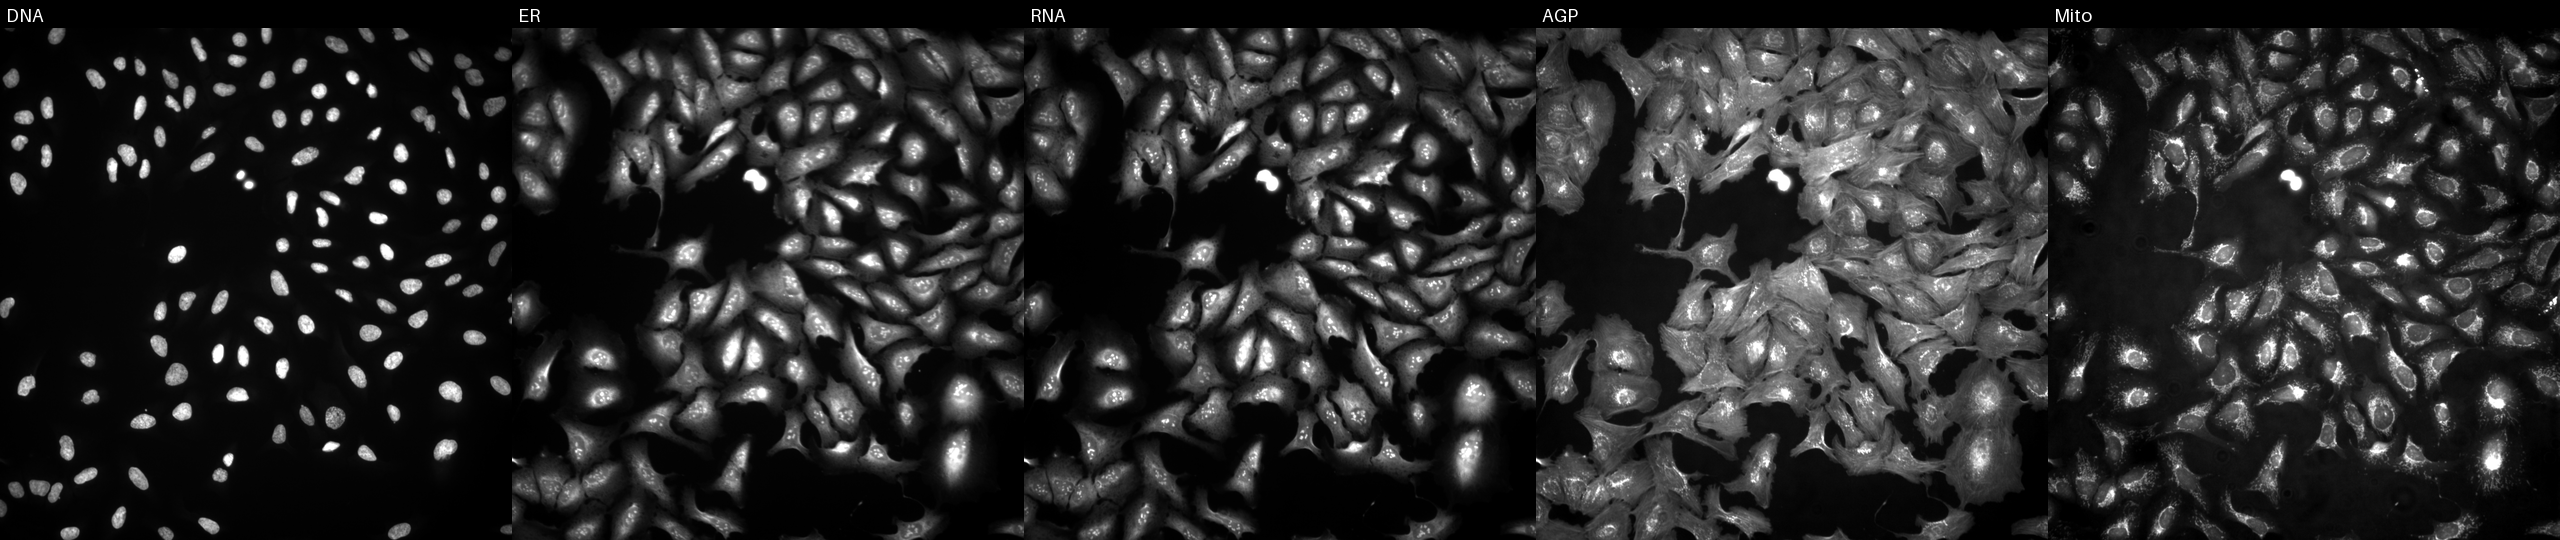
This image strip shows the five Cell Painting channels for a single field of U2OS cells overexpressing GPAA1 via ORF transduction. From left to right: DNA, ER, RNA, AGP, and Mito.